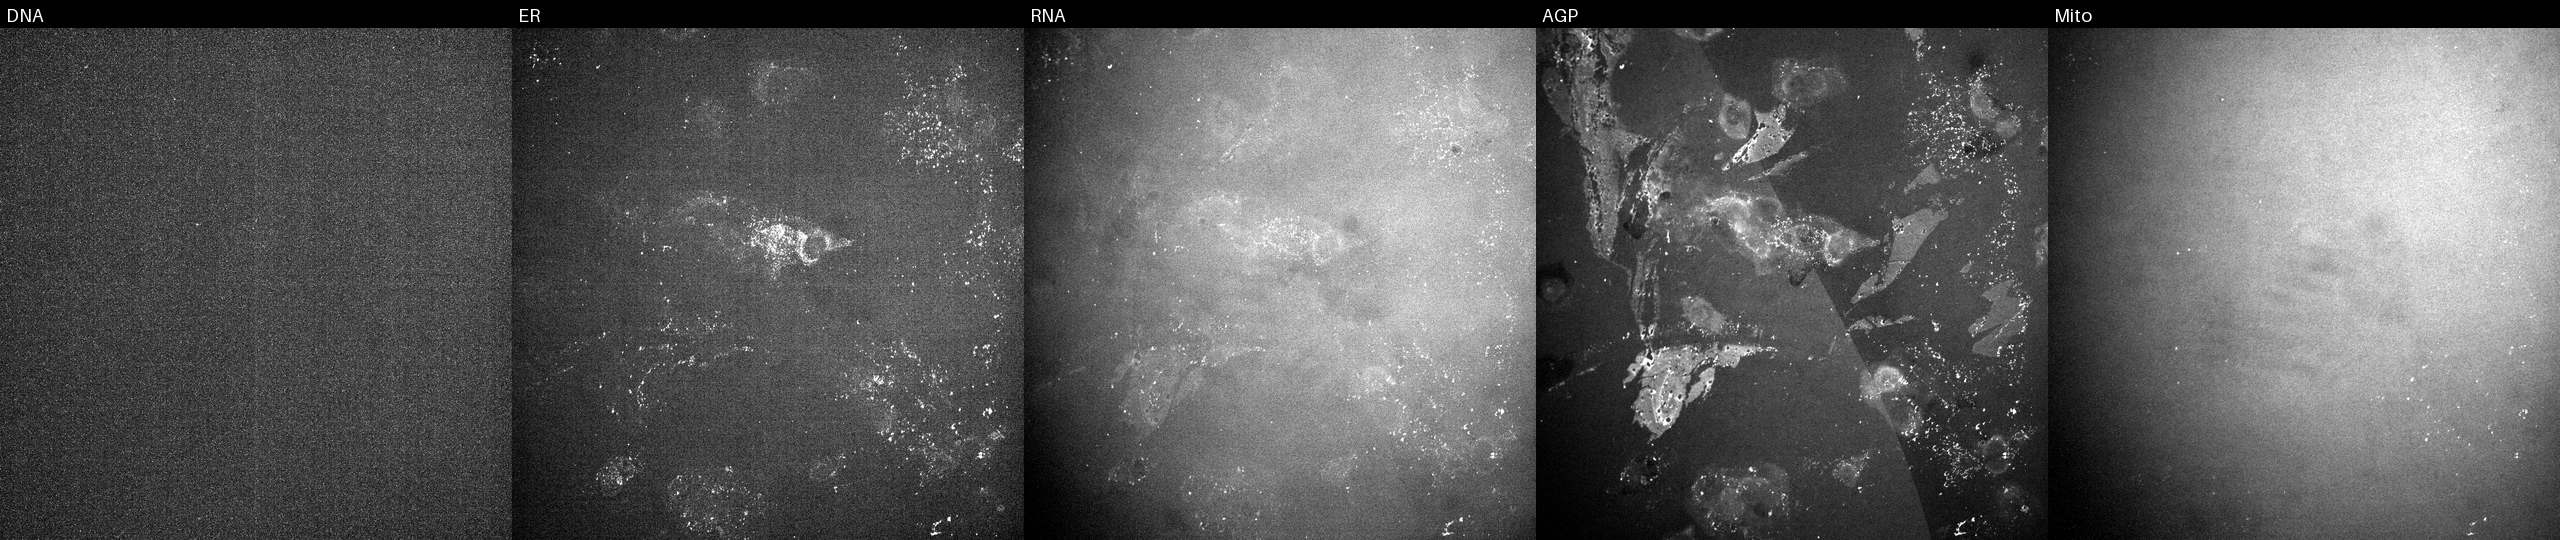
Five-channel Cell Painting image of U2OS cells treated with a small-molecule compound (InChIKey LSFLAQVDISHMNB-UHFFFAOYSA-N) [SMILES: N=c1[nH]cnc2c1c(-c1cccc(OCc3ccccc3)c1)cn2C1CC(CN2CCCC2)C1] (JUMP id JCP2022_051415). Channels (left→right): DNA, ER, RNA, AGP, and Mito.